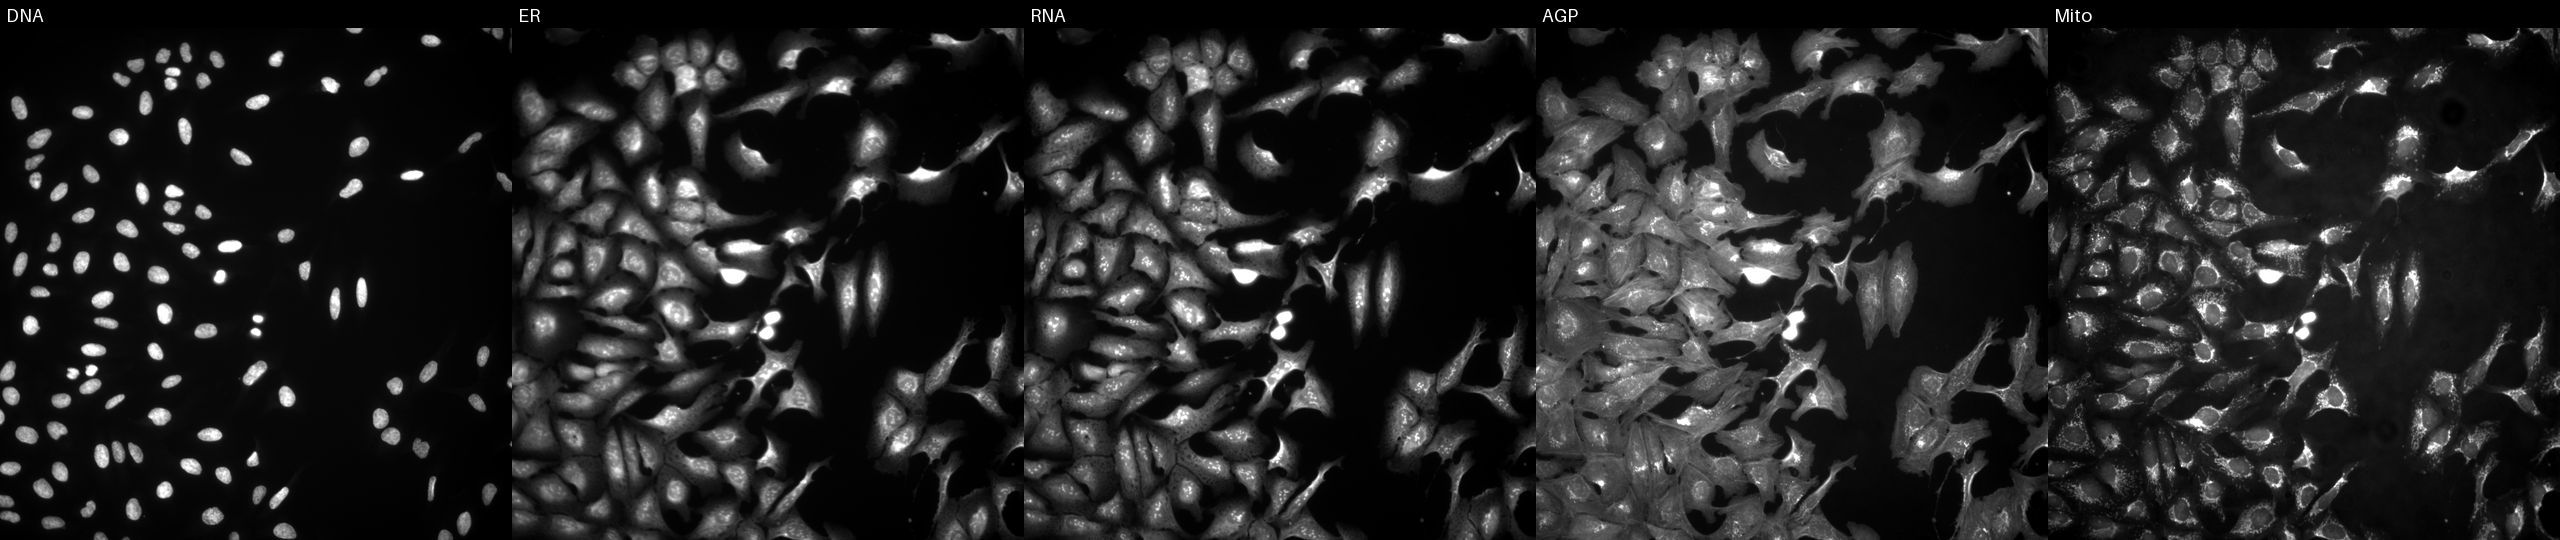
U2OS cells, Cell Painting assay, expressing LUCIFERASE (ORF negative control). Channels (left→right): DNA, ER, RNA, AGP, and Mito. Each panel is percentile-stretched 16-bit fluorescence. Source 4, plate BR00123509, well I03.